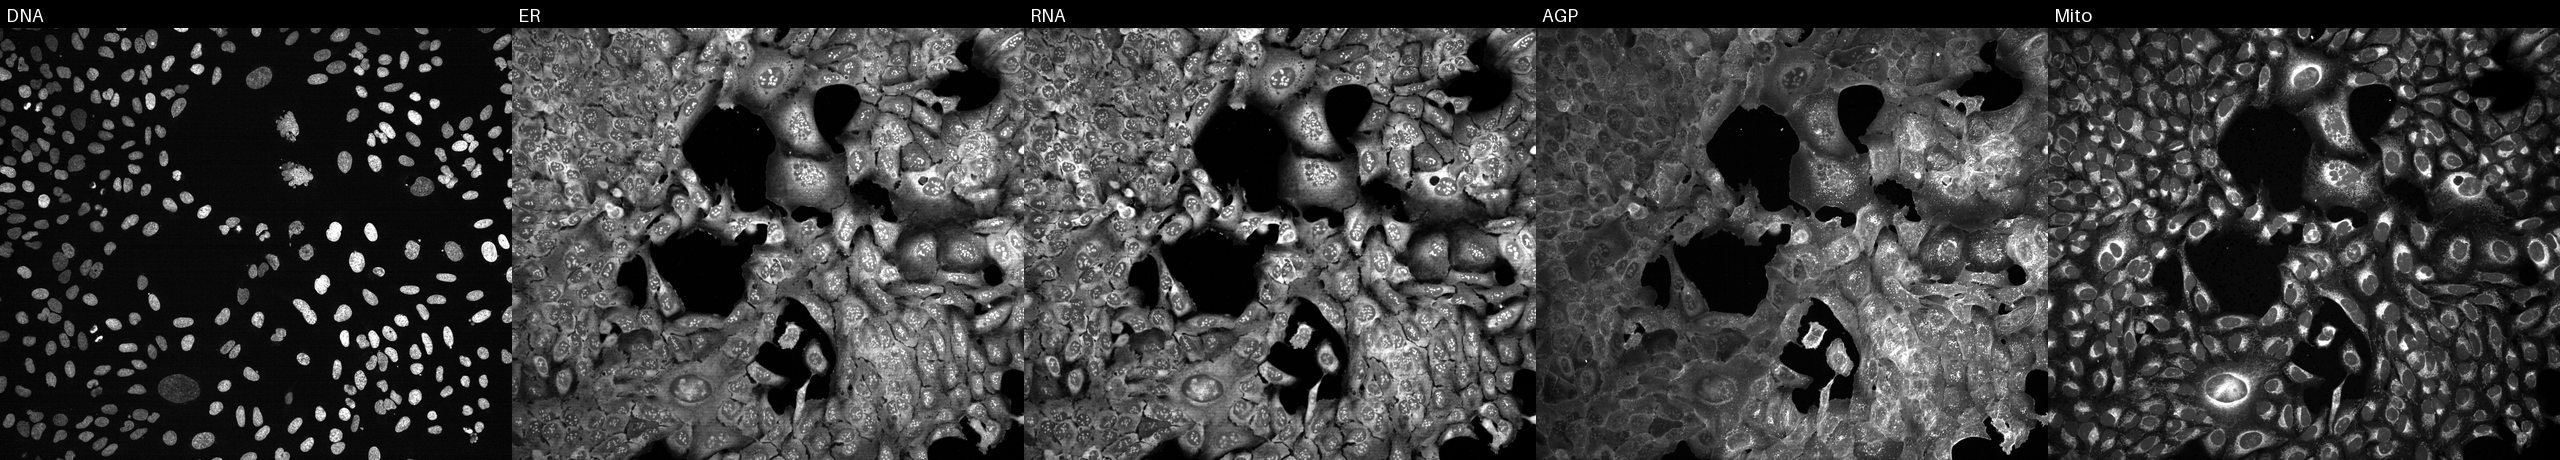
Five-channel Cell Painting image of U2OS cells following CRISPR knockout of TMPRSS11F (JUMP id JCP2022_807144). The five panels, left to right, show DNA, ER, RNA, AGP, and Mito.